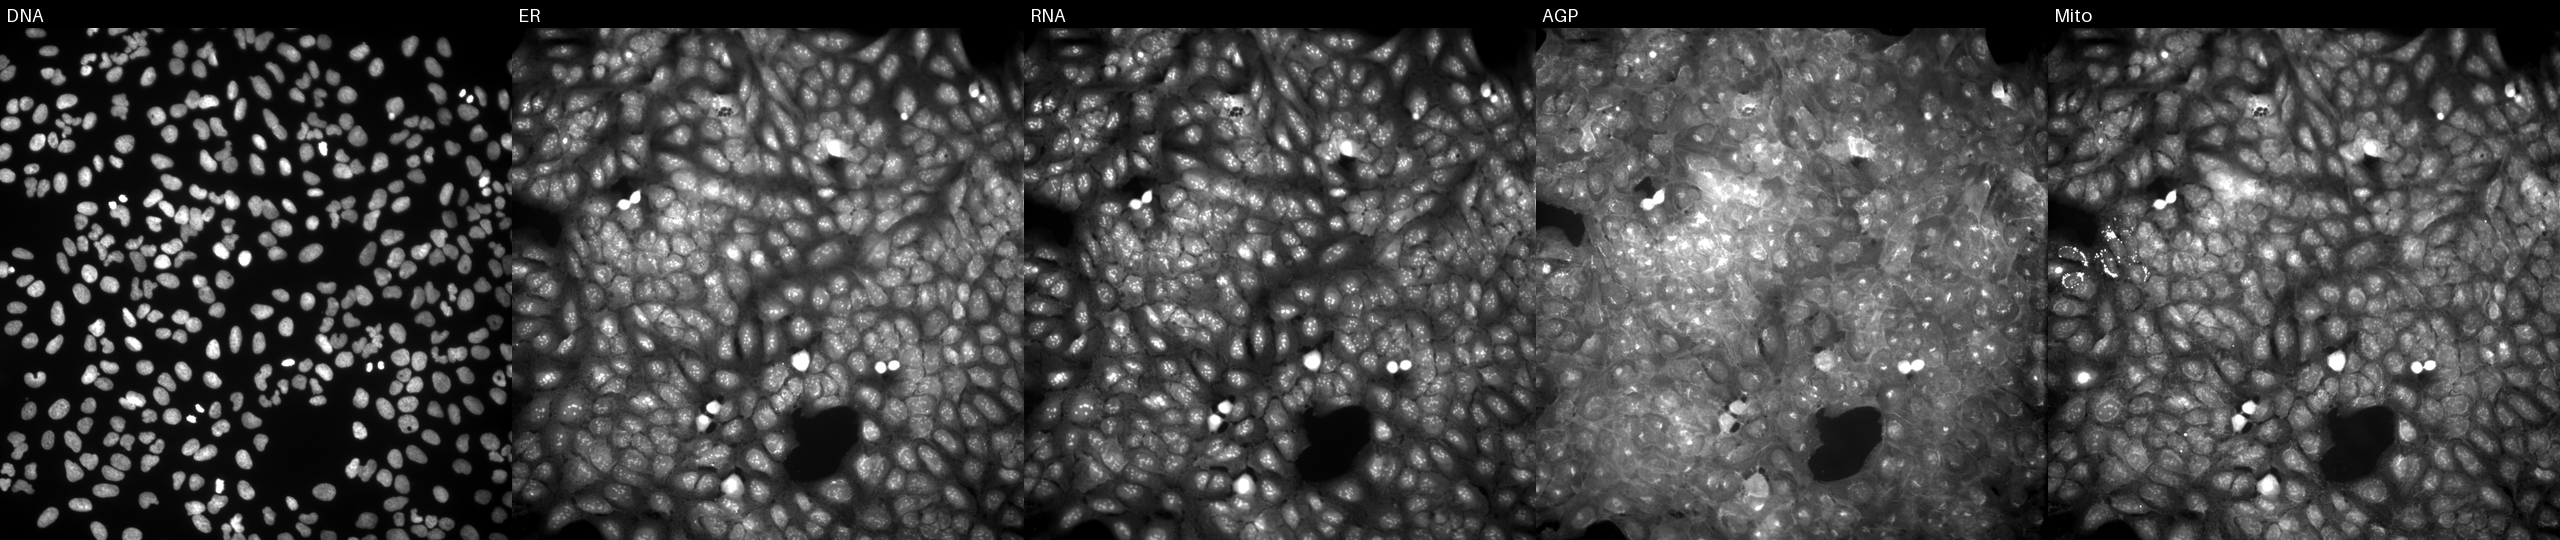
Five-channel Cell Painting image of U2OS cells exposed to a small-molecule compound. Panels show, left to right, DNA, ER, RNA, AGP, and Mito. Source 9, plate GR00003382, well AA21.